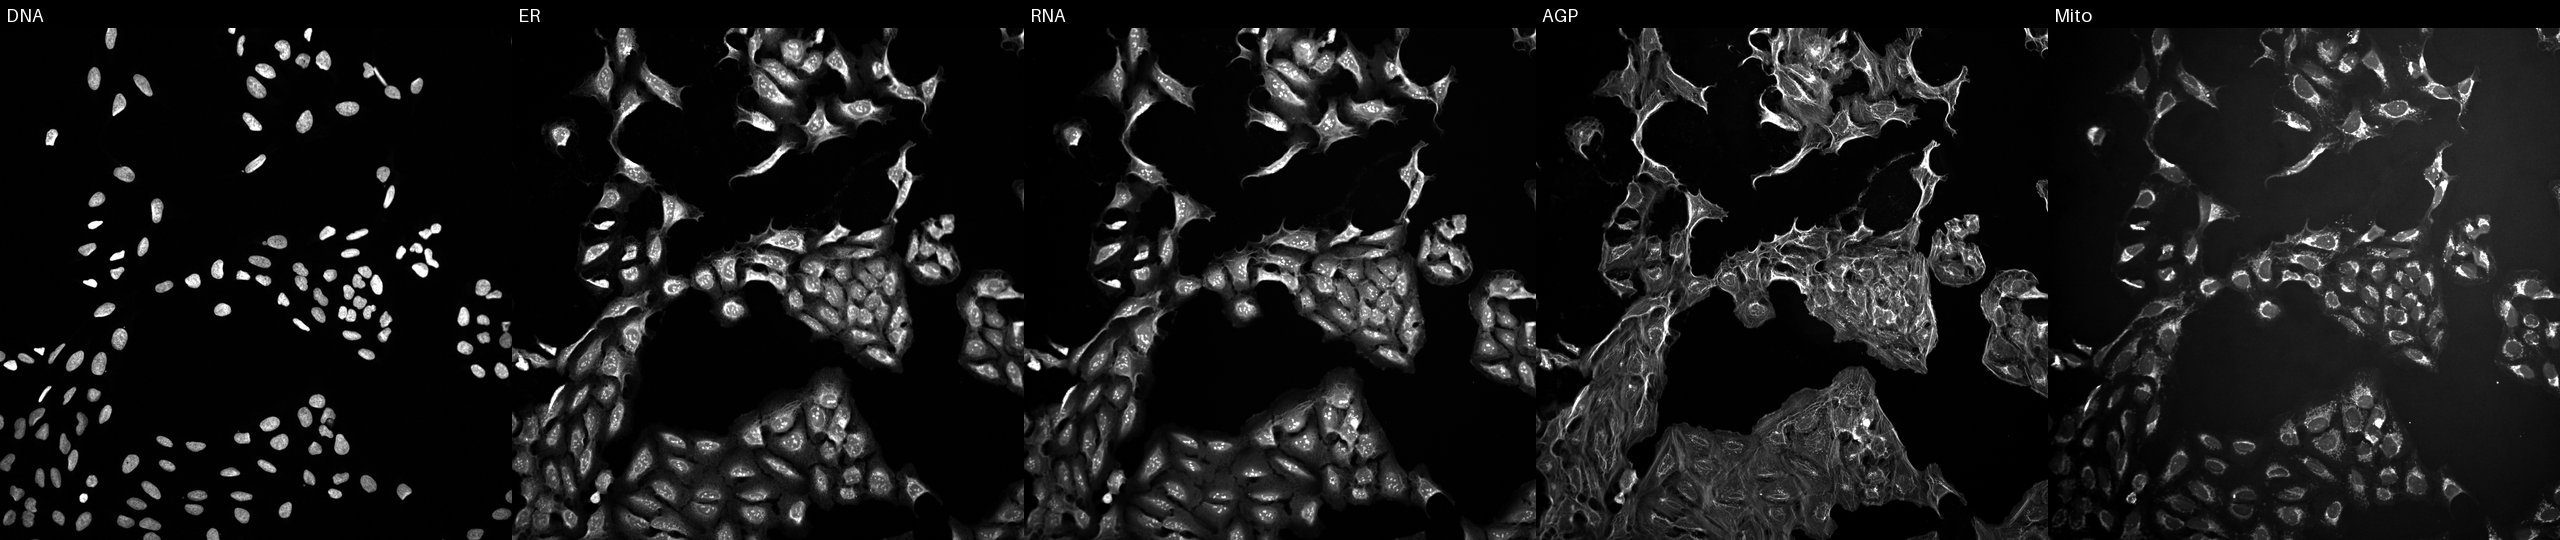
Five-channel Cell Painting image of U2OS cells treated with a small-molecule compound (JUMP id JCP2022_002206). The five panels, left to right, show DNA, ER, RNA, AGP, and Mito. Source 10, plate Dest210726-160150, well K20.